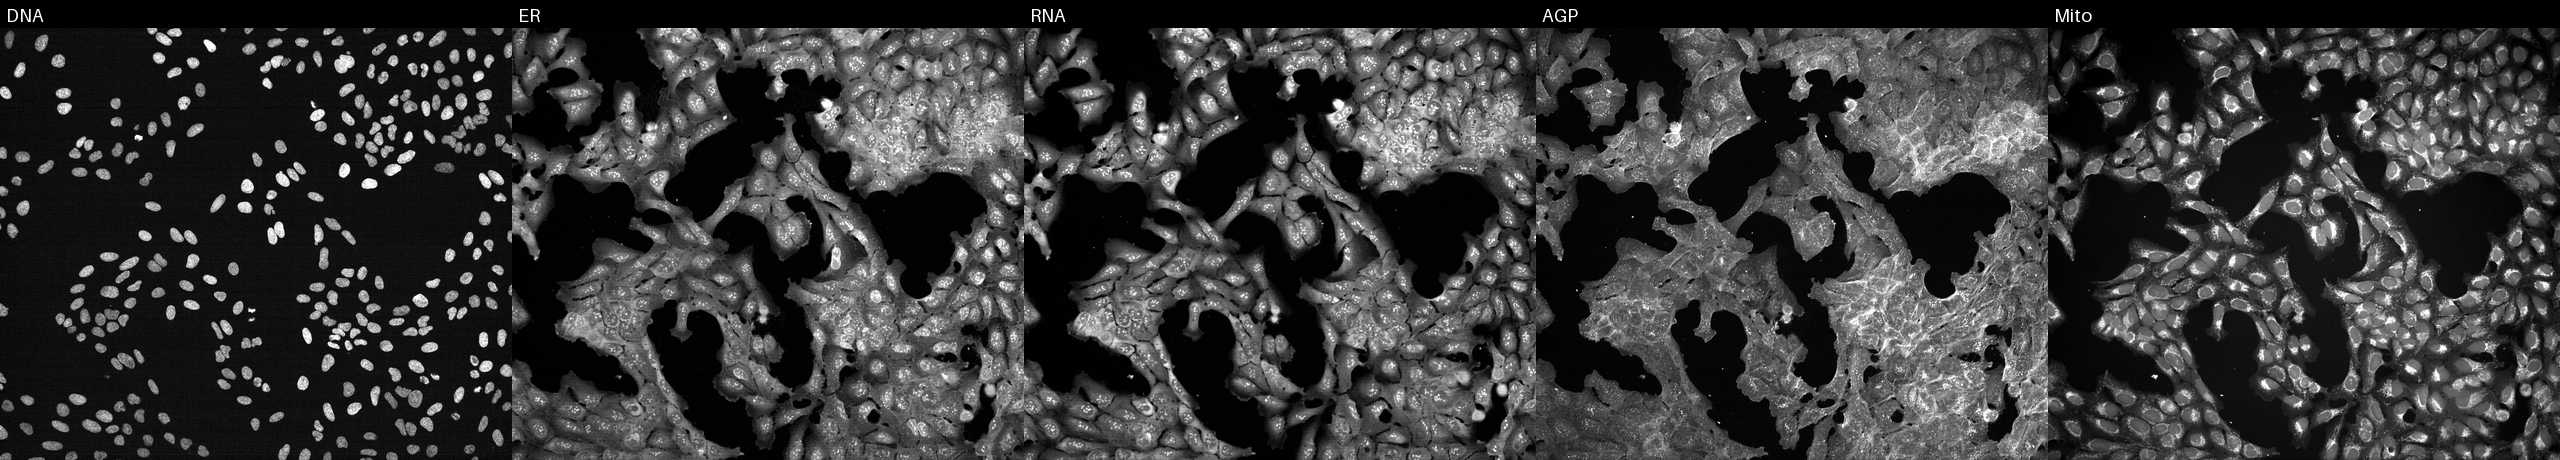
Five-channel Cell Painting image of U2OS cells exposed to a small-molecule compound. Panels show, left to right, Hoechst 33342, concanavalin A, SYTO 14, phalloidin and WGA, MitoTracker.